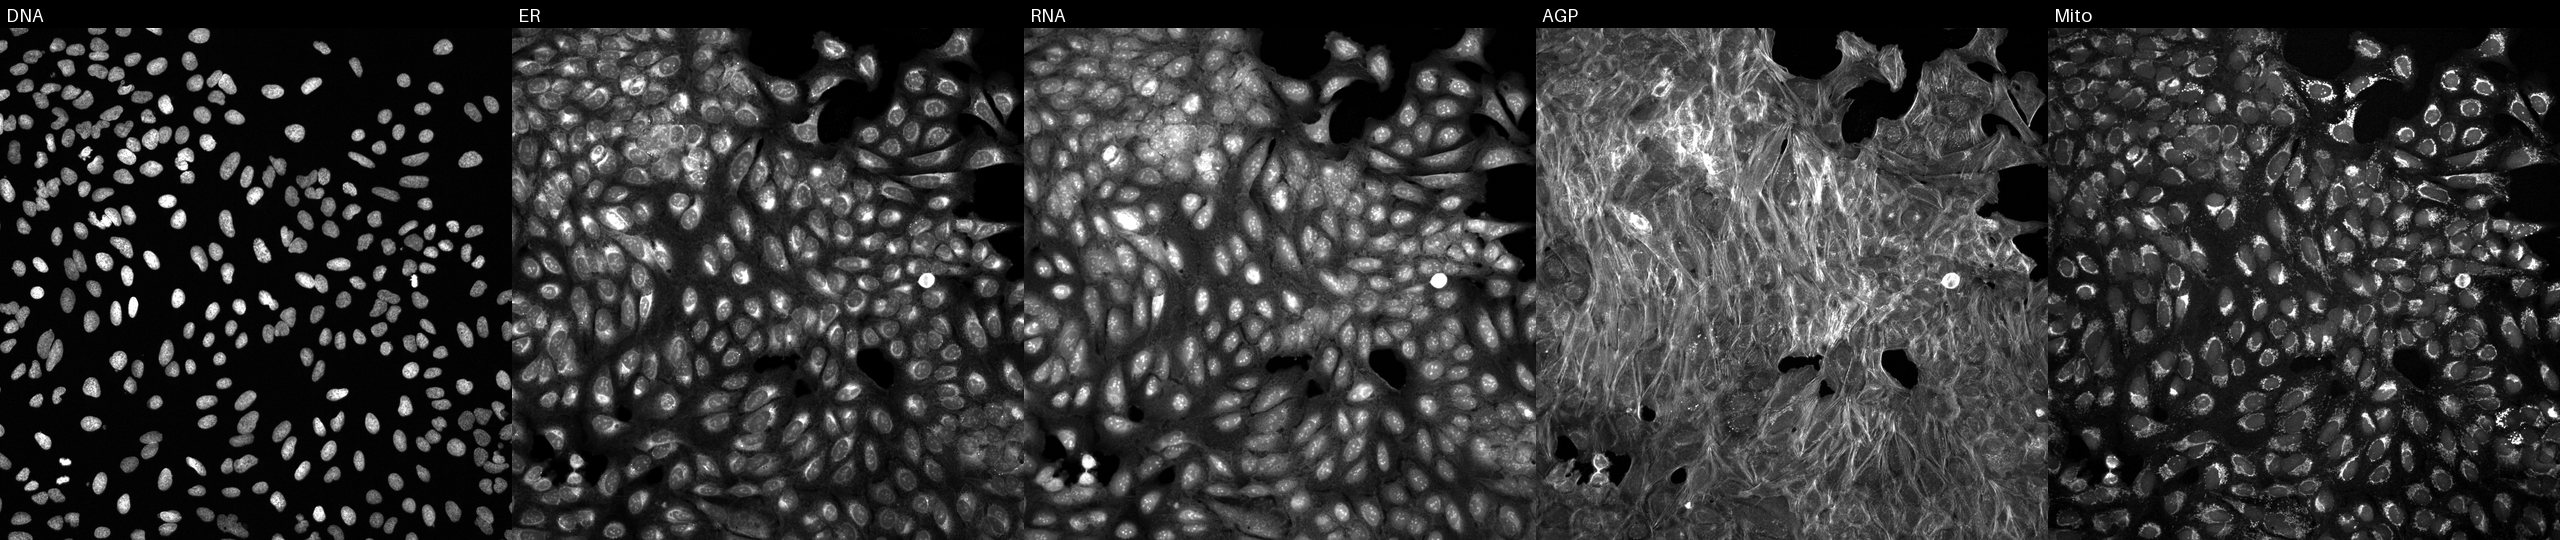
This image strip shows the five Cell Painting channels for a single field of U2OS cells exposed to a small-molecule compound (JUMP id JCP2022_109350). The five panels, left to right, show Hoechst 33342, concanavalin A, SYTO 14, phalloidin and WGA, MitoTracker. Source 6, plate 110000293081, well C24.